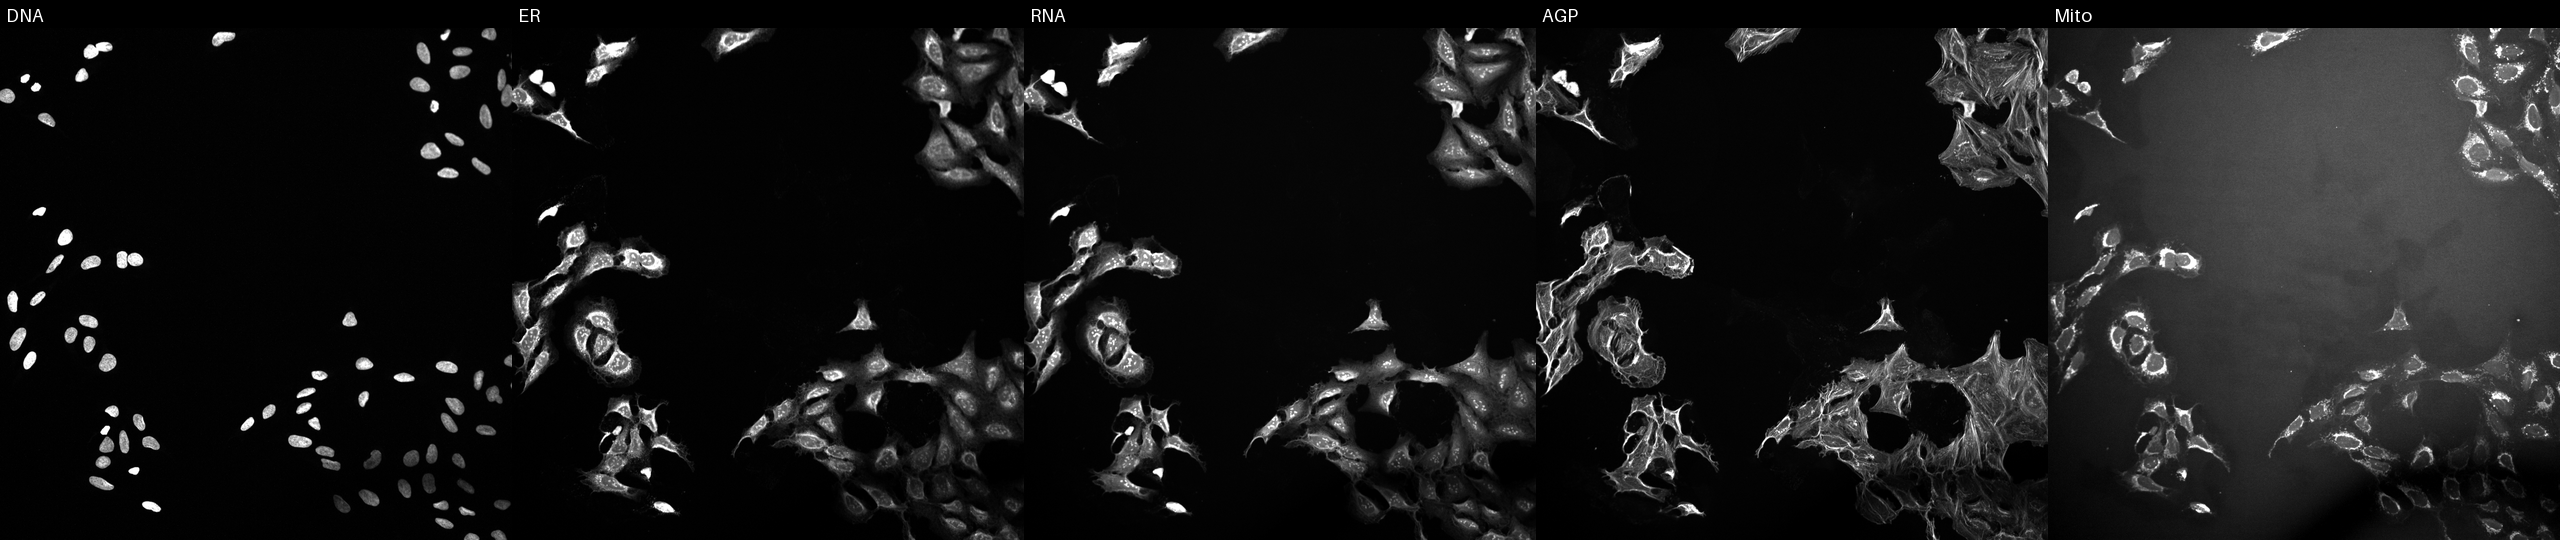
This image strip shows the five Cell Painting channels for a single field of U2OS cells exposed to a small-molecule compound (InChIKey CXUCKELNYMZTRT-UHFFFAOYSA-N) [SMILES: CCn1c(=O)[nH]c2ccccc21] (JUMP id JCP2022_014114). Panels show, left to right, DNA (nuclei); ER (endoplasmic reticulum); RNA (nucleoli and cytoplasmic RNA); AGP (actin cytoskeleton, Golgi, and plasma membrane); Mito (mitochondria).